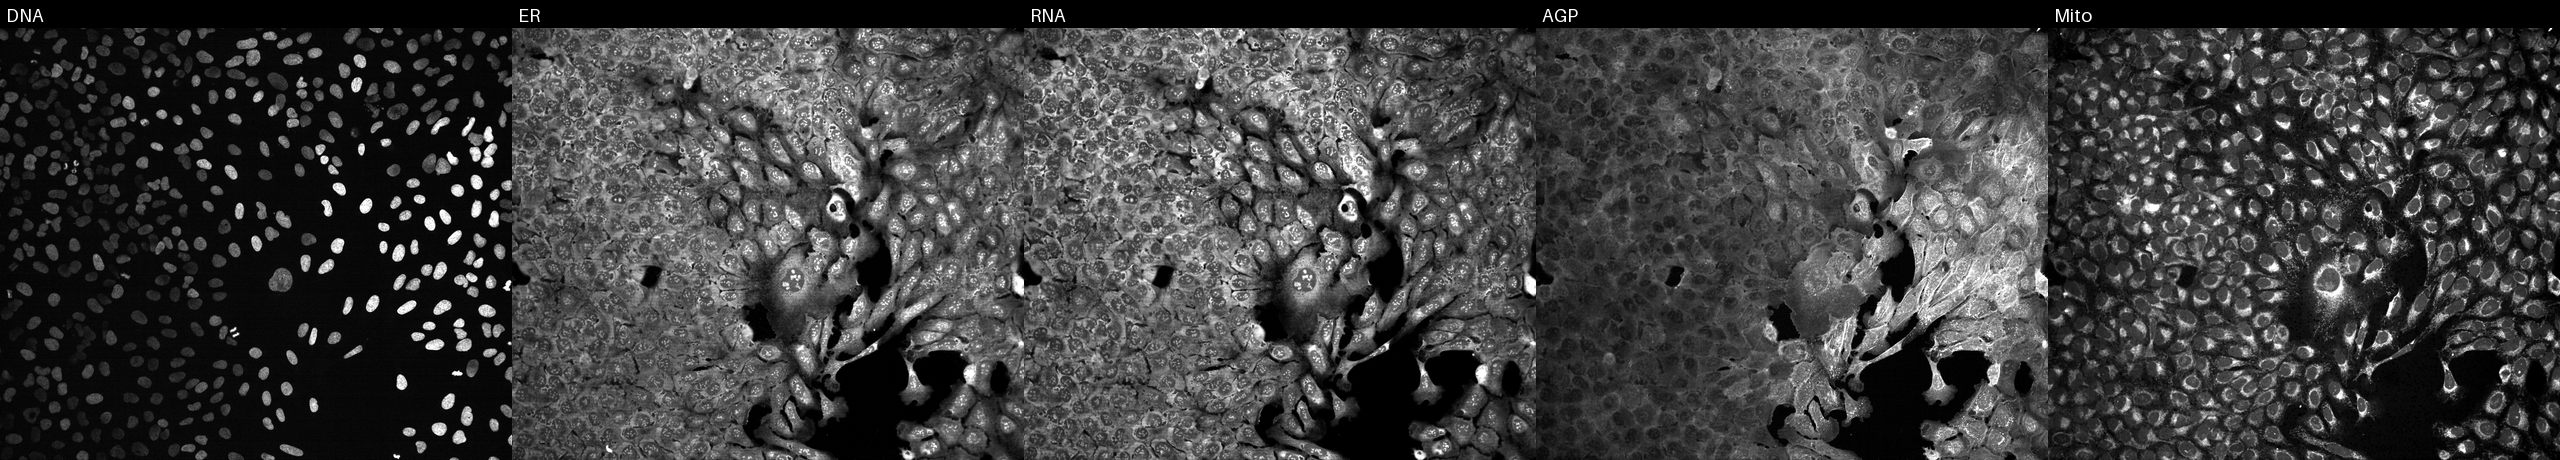
Five-channel Cell Painting image of U2OS cells with no CRISPR guide (negative control). Channels (left→right): DNA (nuclei); ER (endoplasmic reticulum); RNA (nucleoli and cytoplasmic RNA); AGP (actin cytoskeleton, Golgi, and plasma membrane); Mito (mitochondria).